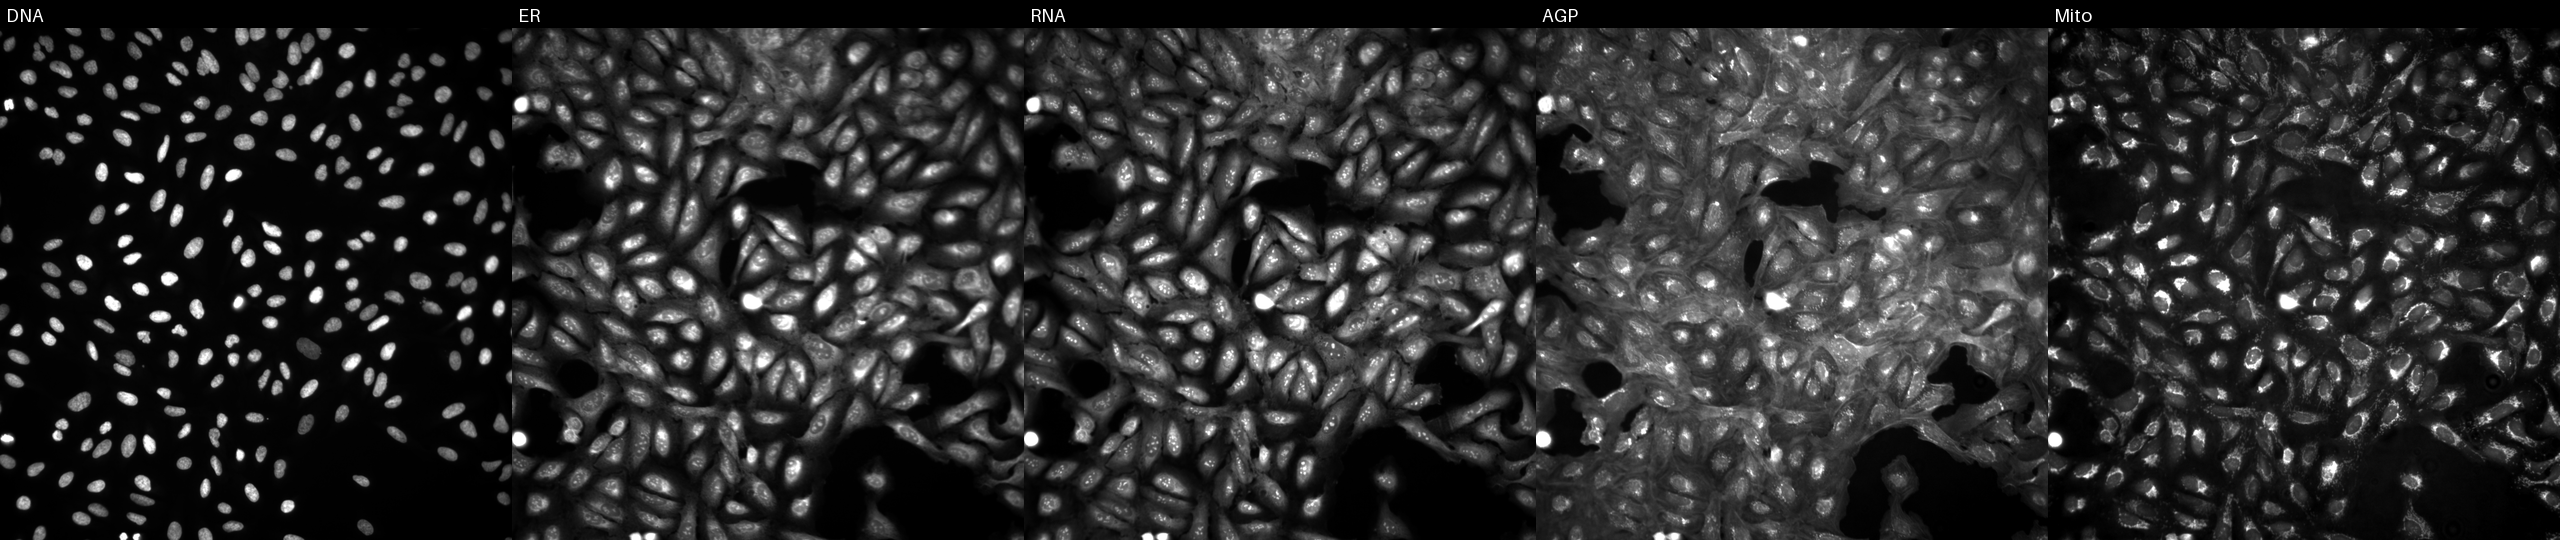
JUMP Cell Painting — ORF plate. U2OS cells in an empty control well (no perturbation) (JUMP id JCP2022_999999). From left to right: DNA, ER, RNA, AGP, and Mito.